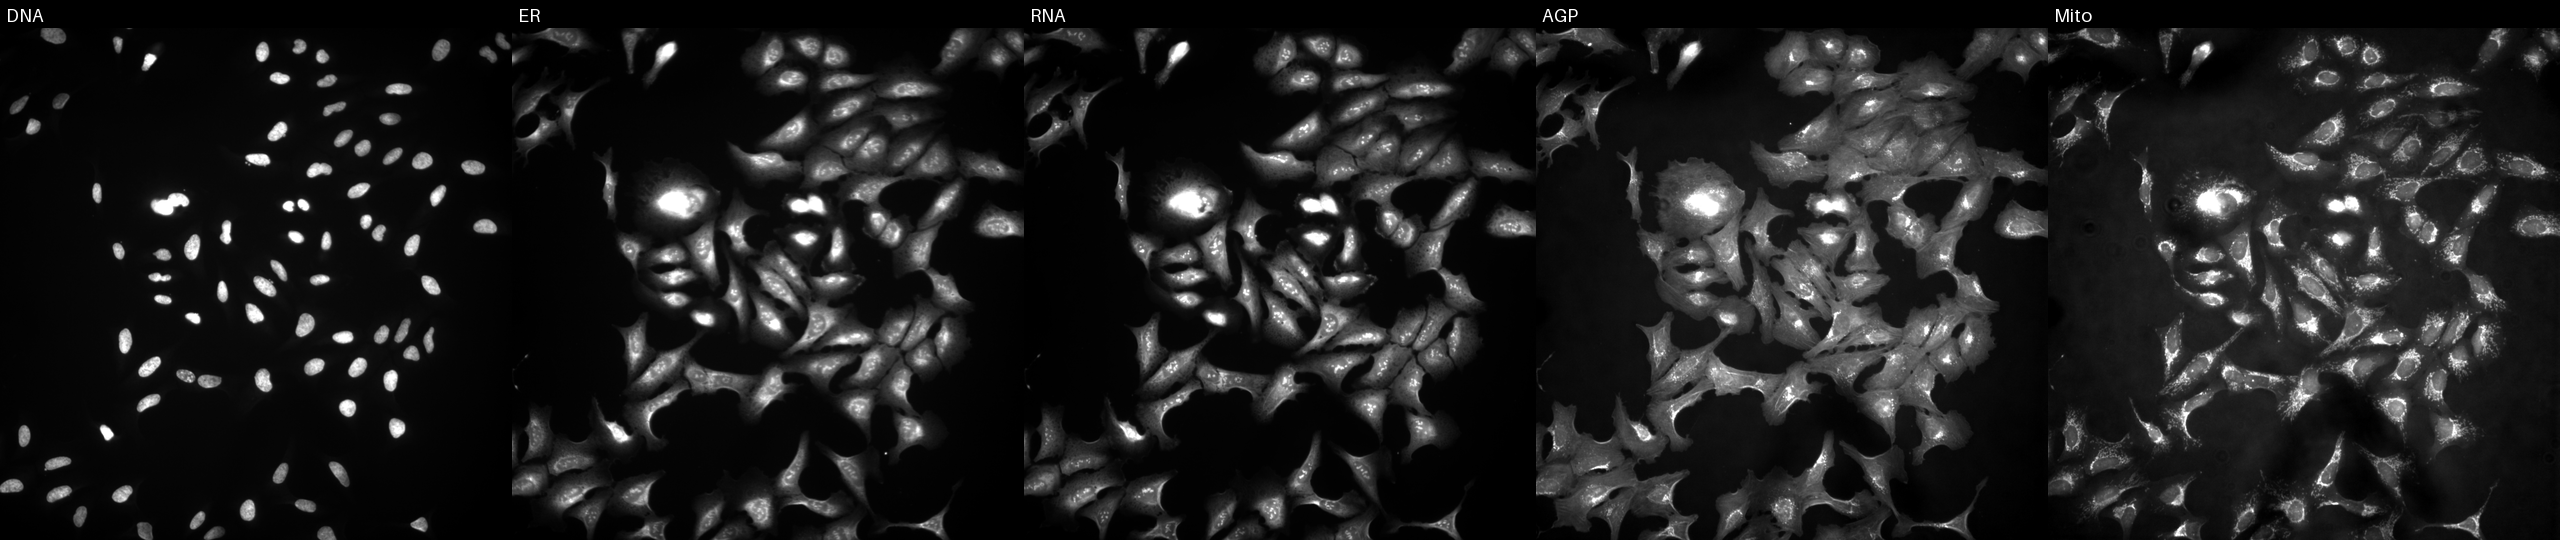
Five-channel Cell Painting image of U2OS cells transduced with an ORF construct for IL15 (JUMP id JCP2022_900808). Channels (left→right): Hoechst 33342, concanavalin A, SYTO 14, phalloidin and WGA, MitoTracker. Source 4, plate BR00121543, well J10.